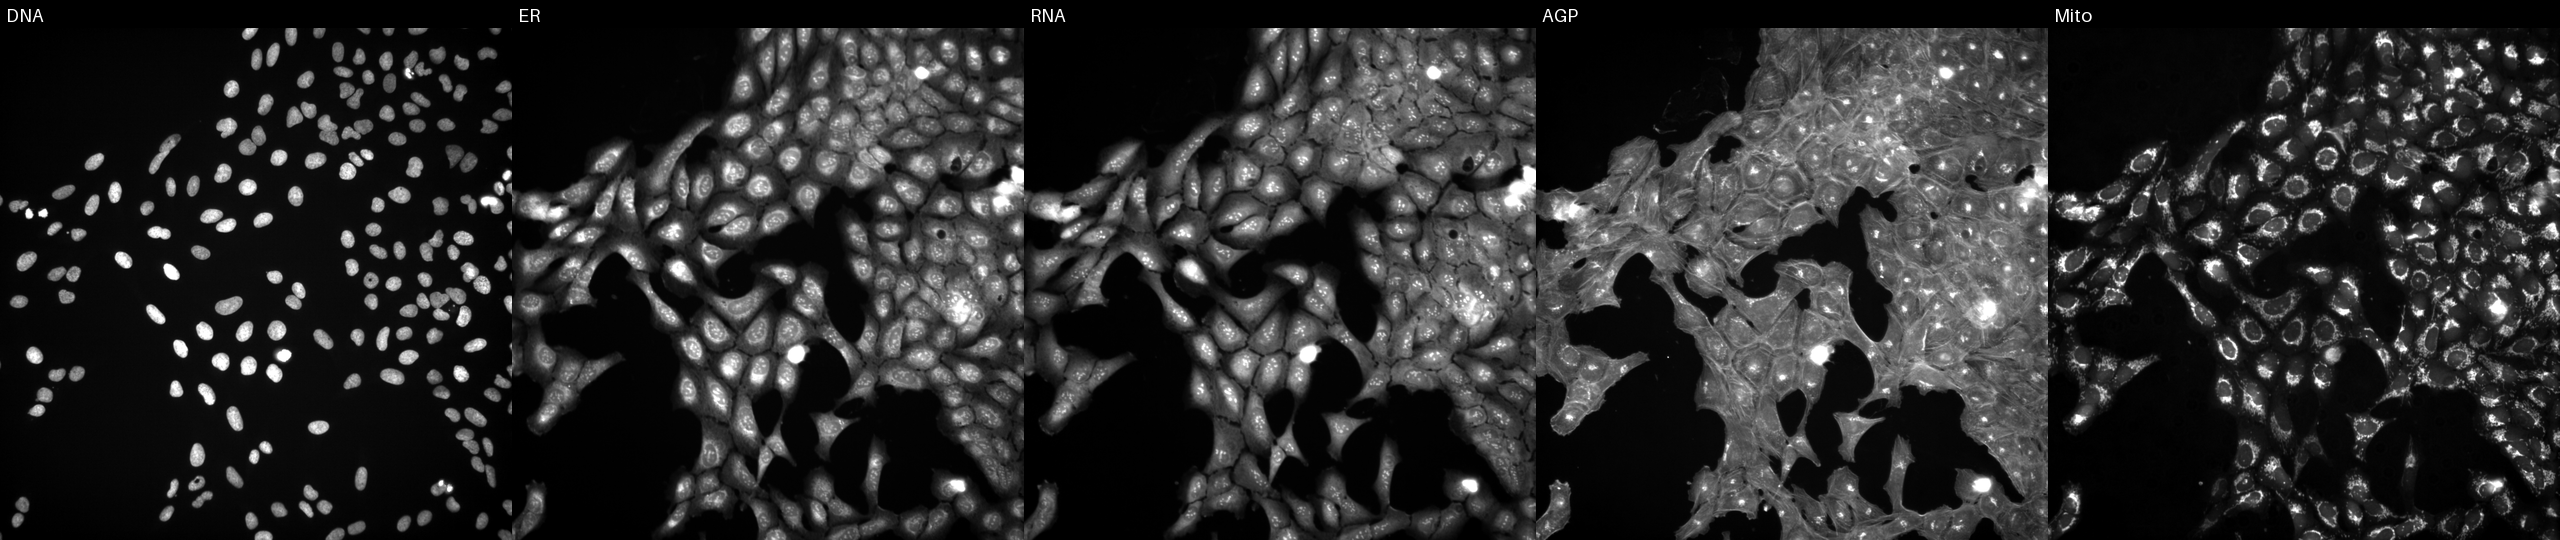
This image strip shows the five Cell Painting channels for a single field of U2OS cells treated with DMSO vehicle only (negative control) (JUMP id JCP2022_033924). From left to right: DNA (nuclei); ER (endoplasmic reticulum); RNA (nucleoli and cytoplasmic RNA); AGP (actin cytoskeleton, Golgi, and plasma membrane); Mito (mitochondria).